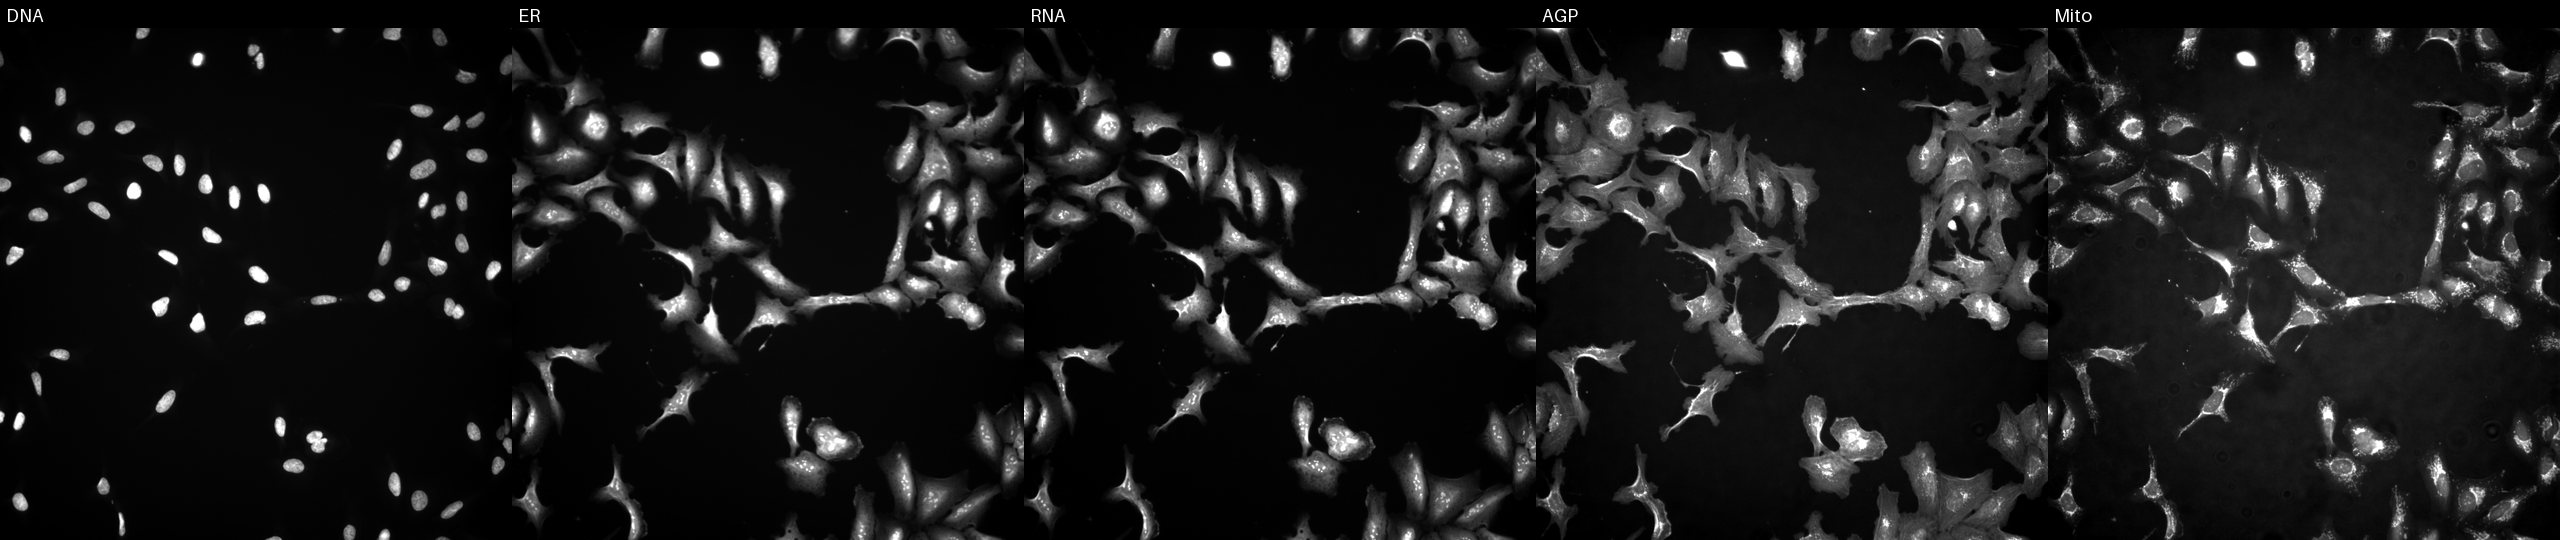
From left to right: DNA (nuclei); ER (endoplasmic reticulum); RNA (nucleoli and cytoplasmic RNA); AGP (actin cytoskeleton, Golgi, and plasma membrane); Mito (mitochondria). U2OS osteosarcoma cells with DACH2 overexpressed (ORF) (JUMP id JCP2022_912177). Cell Painting assay, JUMP-CP dataset.